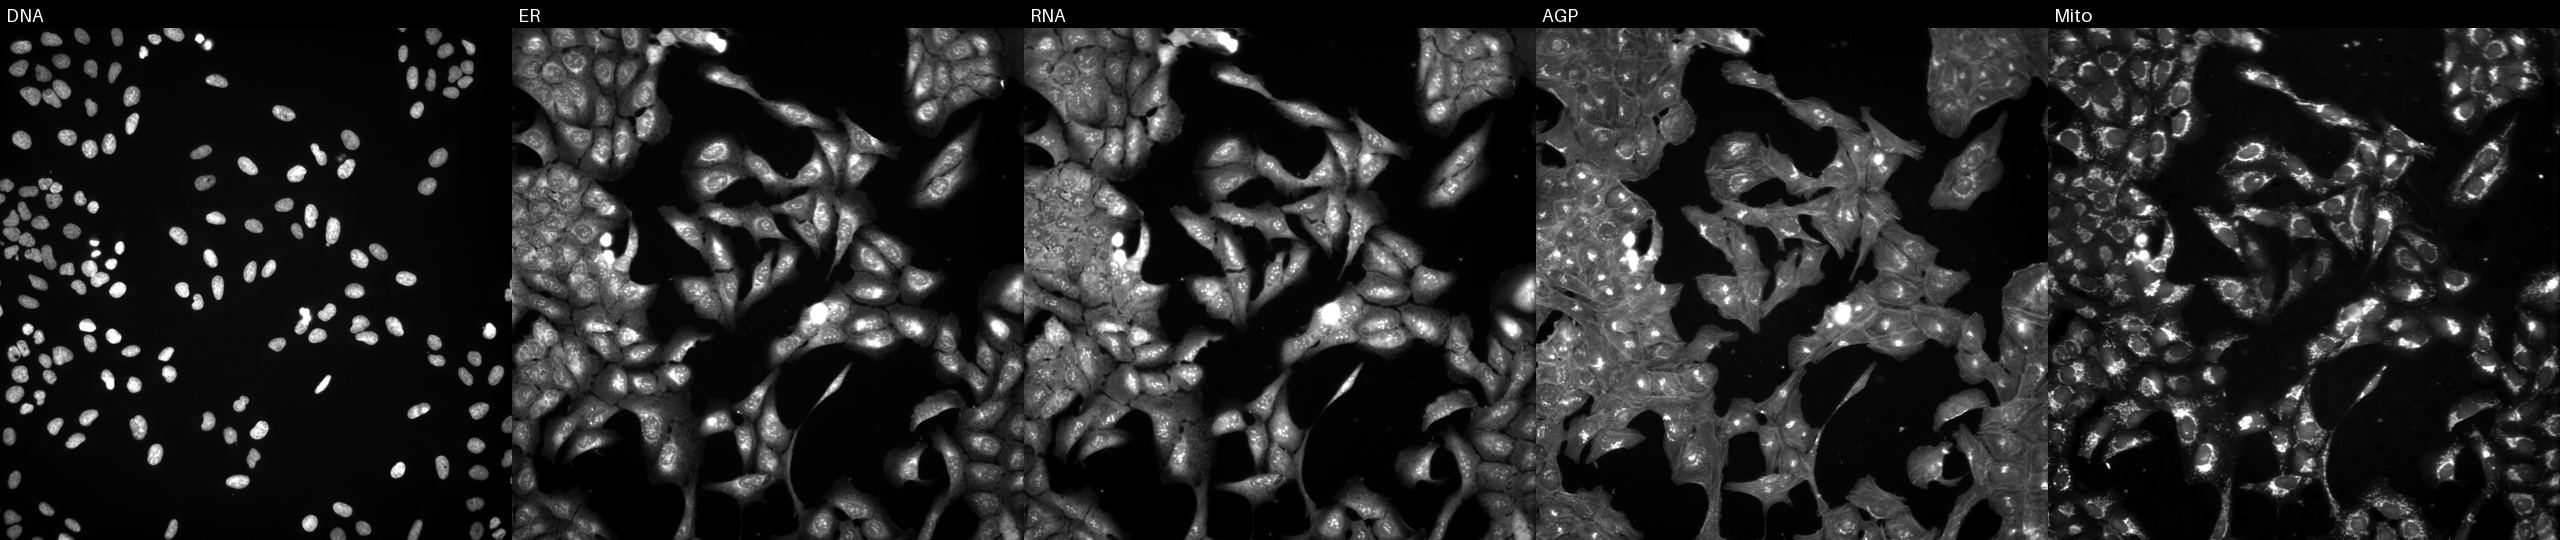
This image strip shows the five Cell Painting channels for a single field of U2OS cells exposed to DMSO alone as a negative control (JUMP id JCP2022_033924). From left to right: DNA (nuclei); ER (endoplasmic reticulum); RNA (nucleoli and cytoplasmic RNA); AGP (actin cytoskeleton, Golgi, and plasma membrane); Mito (mitochondria).